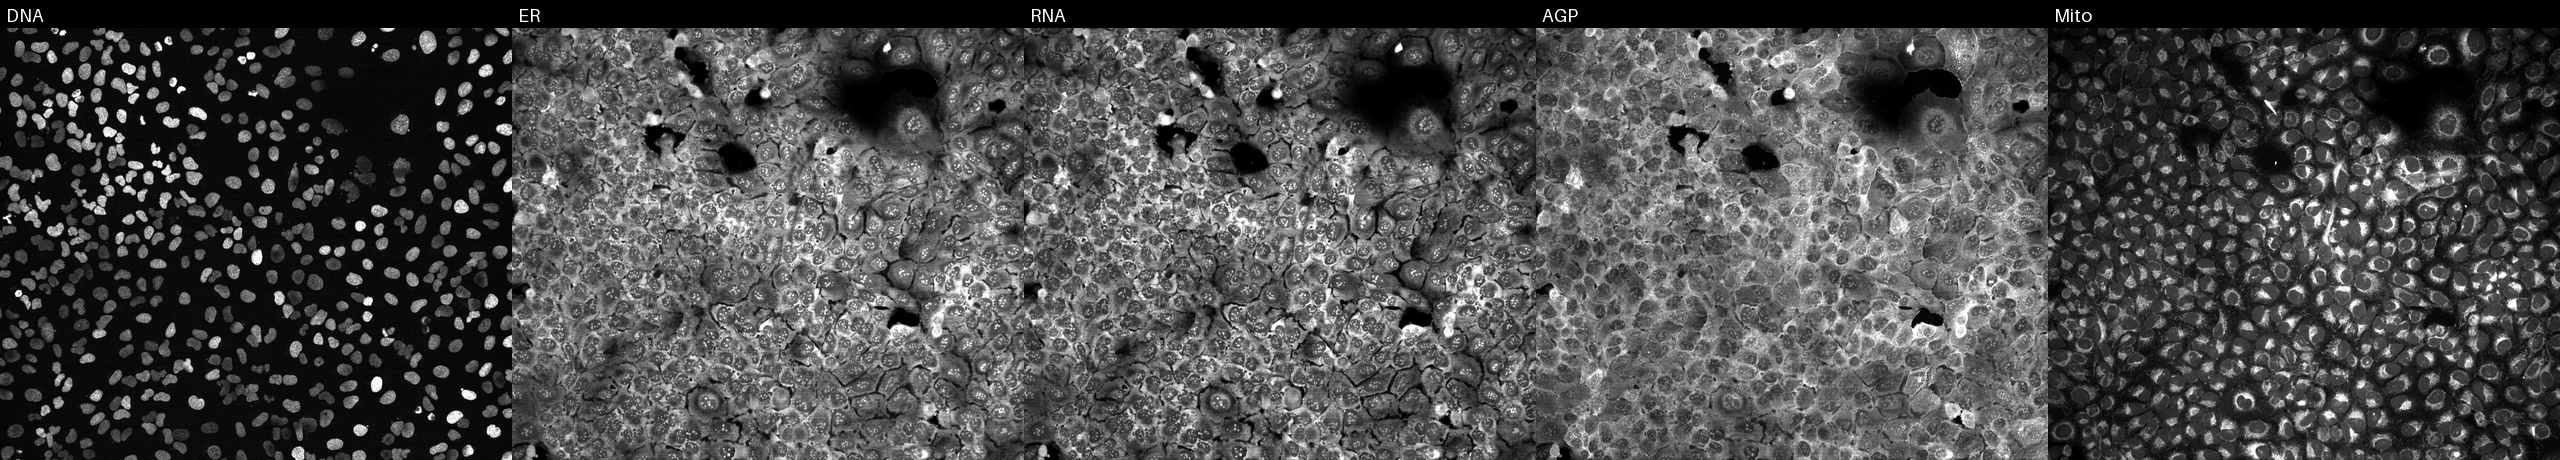
High-content fluorescence microscopy (Cell Painting). Cell line: U2OS. Perturbation: CRISPR-edited to disrupt GUCY1B3. The five panels, left to right, show DNA (nuclei); ER (endoplasmic reticulum); RNA (nucleoli and cytoplasmic RNA); AGP (actin cytoskeleton, Golgi, and plasma membrane); Mito (mitochondria). Source 13, plate CP-CC9-R3-01, well G10.